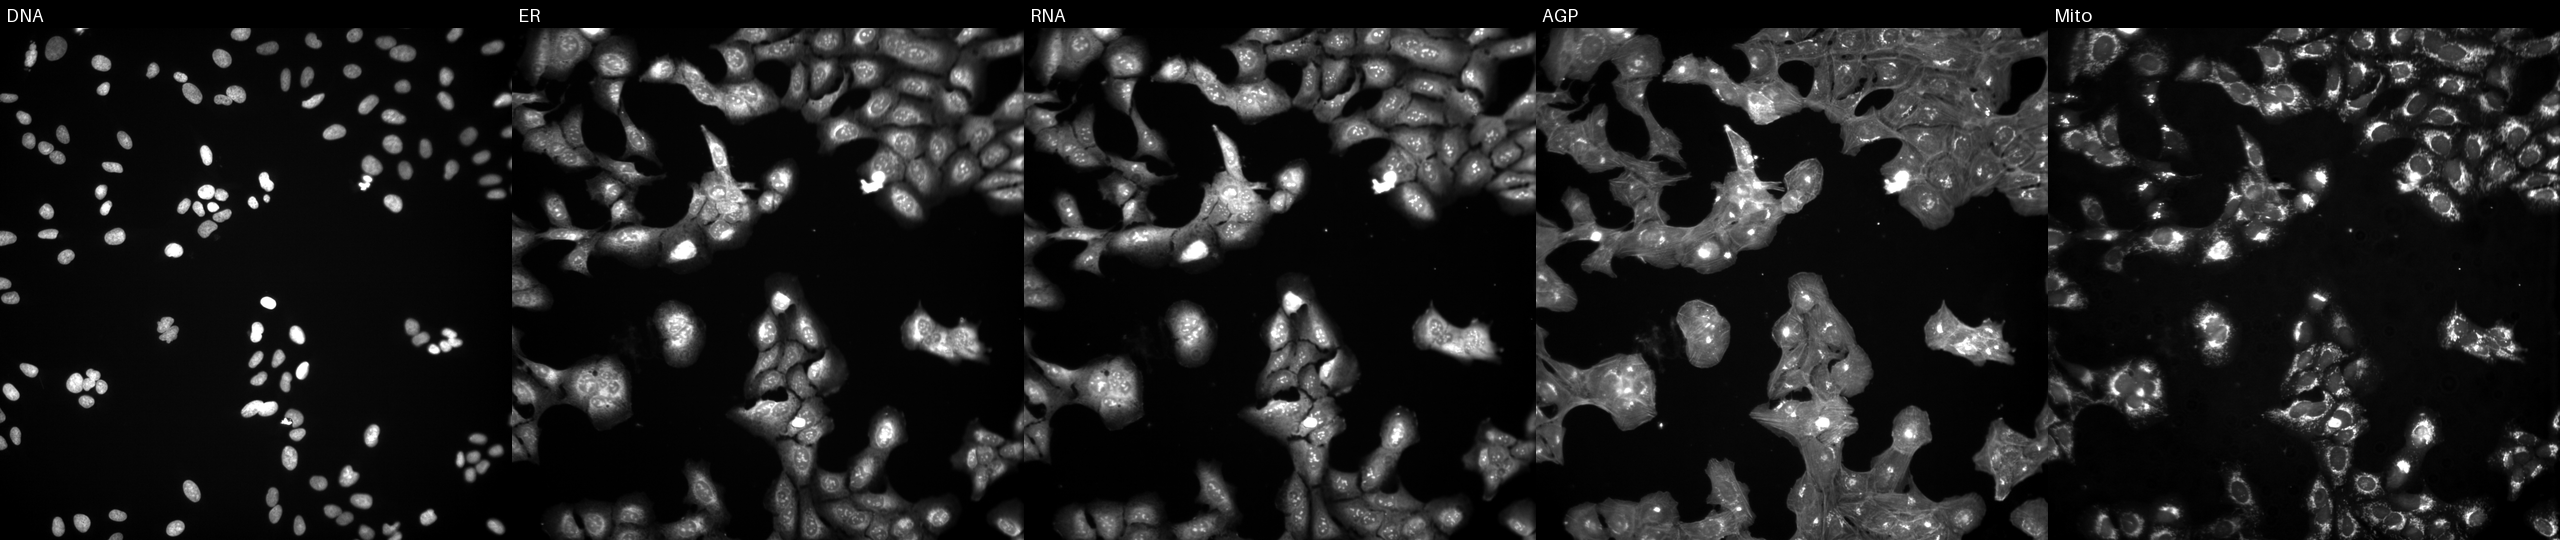
This image strip shows the five Cell Painting channels for a single field of U2OS cells exposed to the positive-control compound TC-S-7004. Panels show, left to right, DNA, ER, RNA, AGP, and Mito. Source 3, plate BR5867b3, well D24.